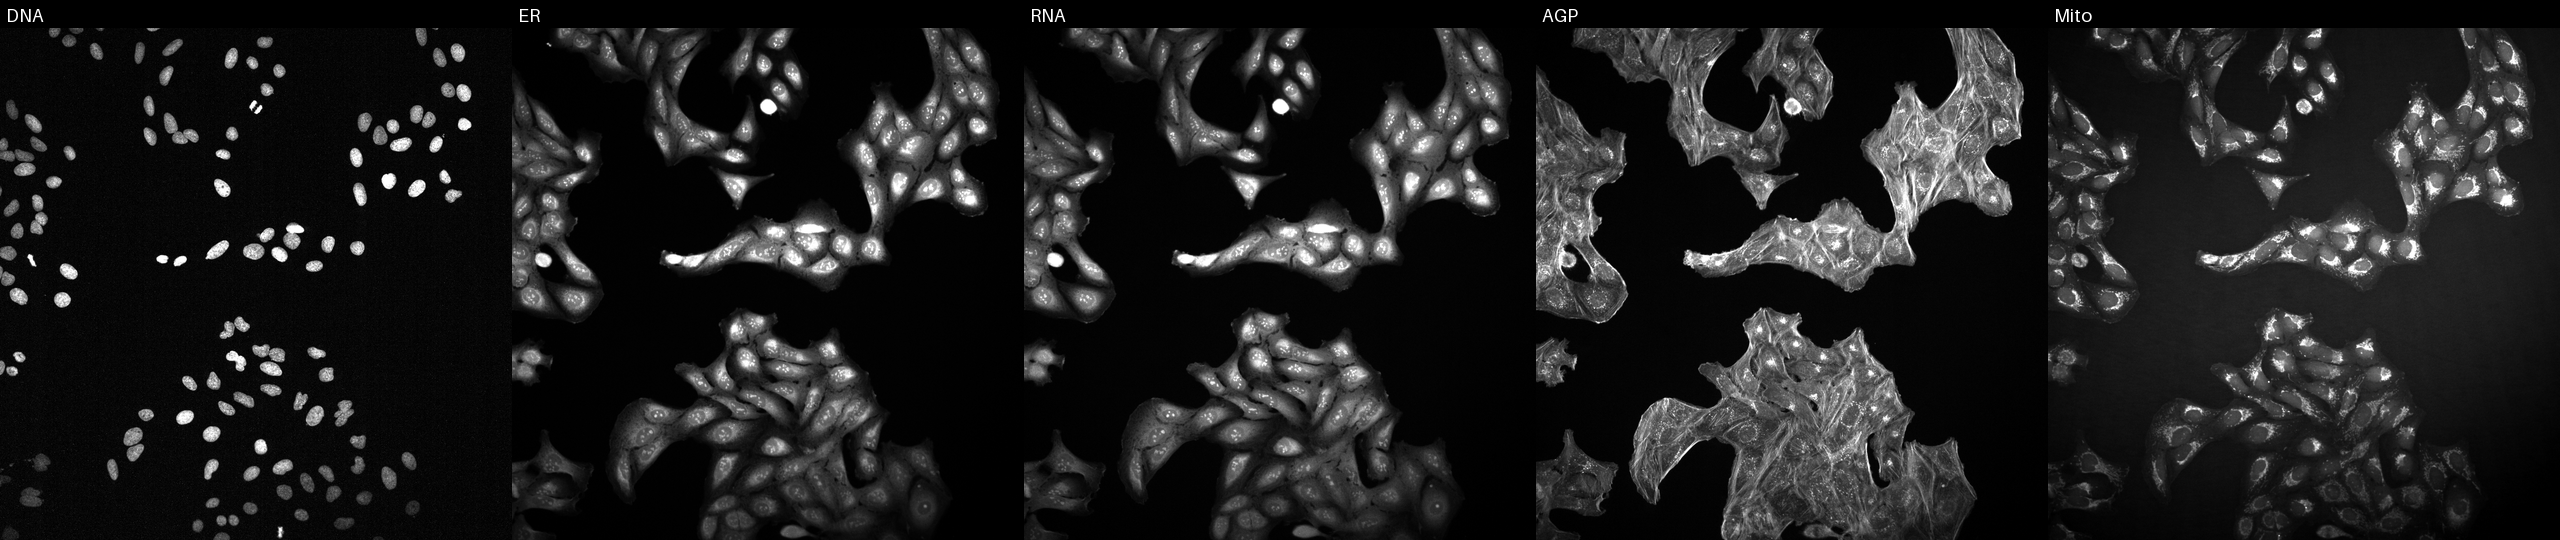
This image strip shows the five Cell Painting channels for a single field of U2OS cells perturbed with a small-molecule compound (InChIKey NQDJXKOVJZTUJA-UHFFFAOYSA-N) (JUMP id JCP2022_060649). From left to right: DNA (nuclei); ER (endoplasmic reticulum); RNA (nucleoli and cytoplasmic RNA); AGP (actin cytoskeleton, Golgi, and plasma membrane); Mito (mitochondria). Source 2, plate 1053600674, well A19.